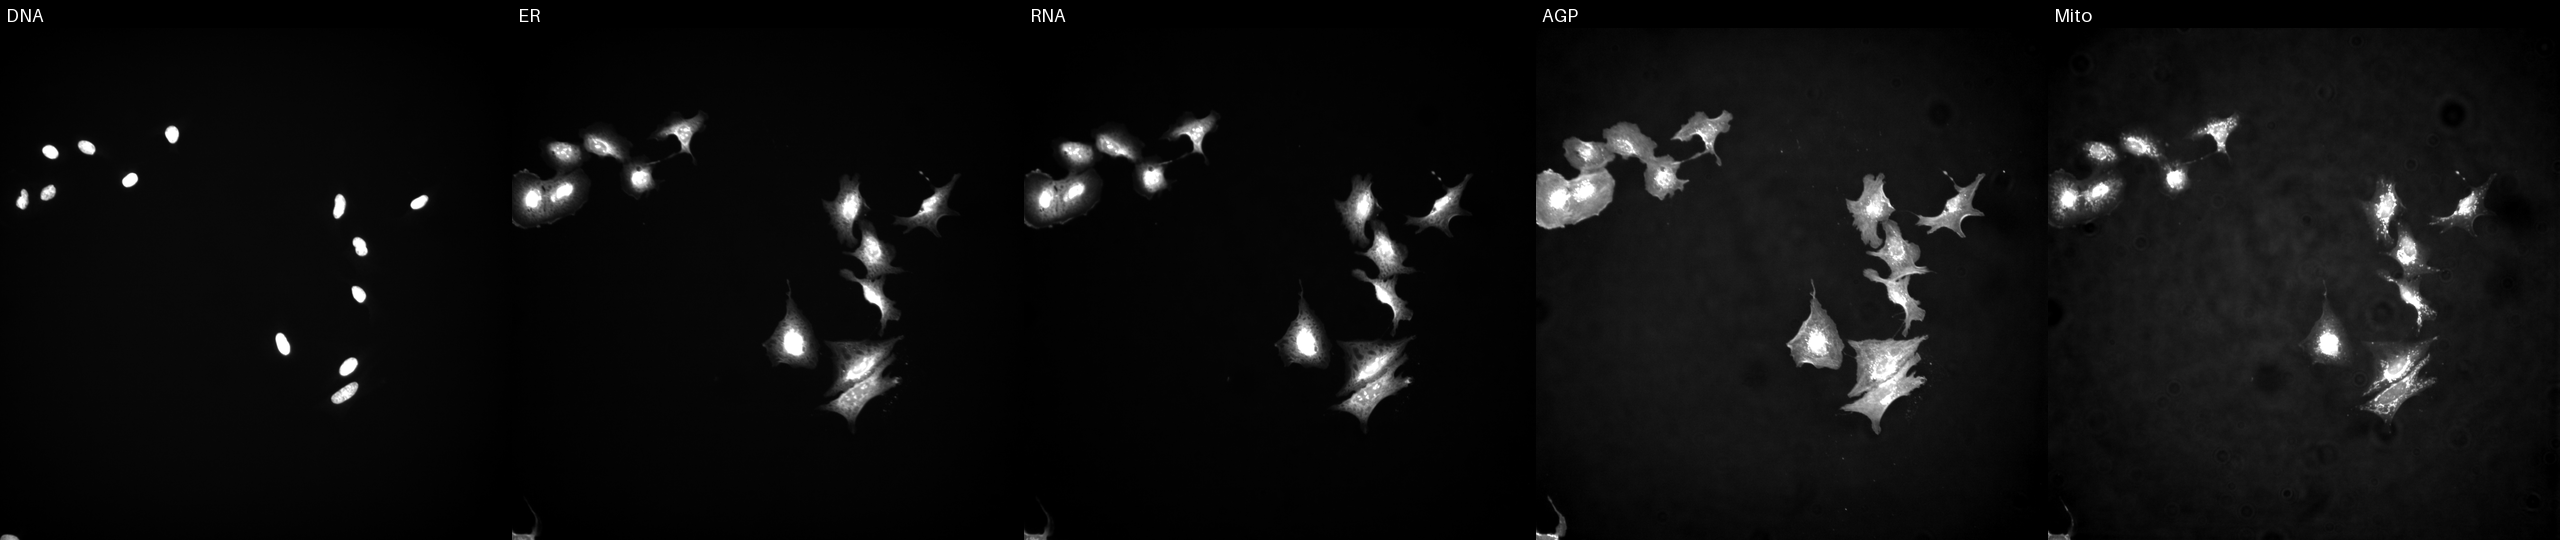
High-content fluorescence microscopy (Cell Painting). Cell line: U2OS. Perturbation: transduced with an ORF construct for DDR1 (JUMP id JCP2022_913590). Panels show, left to right, Hoechst 33342, concanavalin A, SYTO 14, phalloidin and WGA, MitoTracker.